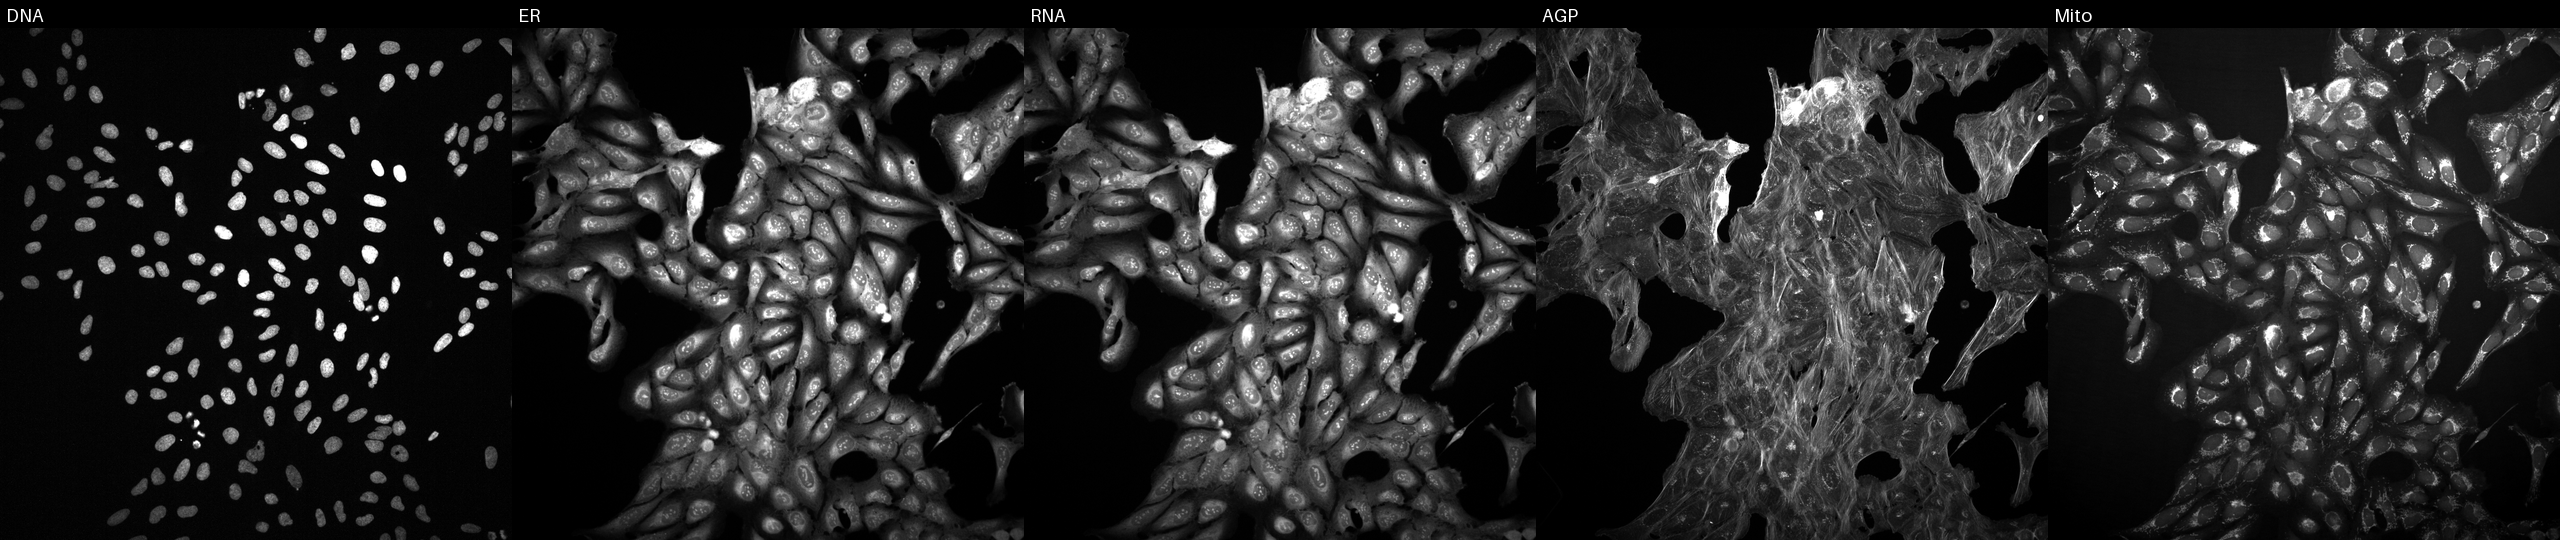
Five-channel Cell Painting image of U2OS cells treated with a small-molecule compound (InChIKey LGEQQWMQCRIYKG-UHFFFAOYSA-N) (JUMP id JCP2022_049224). From left to right: Hoechst 33342, concanavalin A, SYTO 14, phalloidin and WGA, MitoTracker. Source 2, plate 1053597936, well I12.